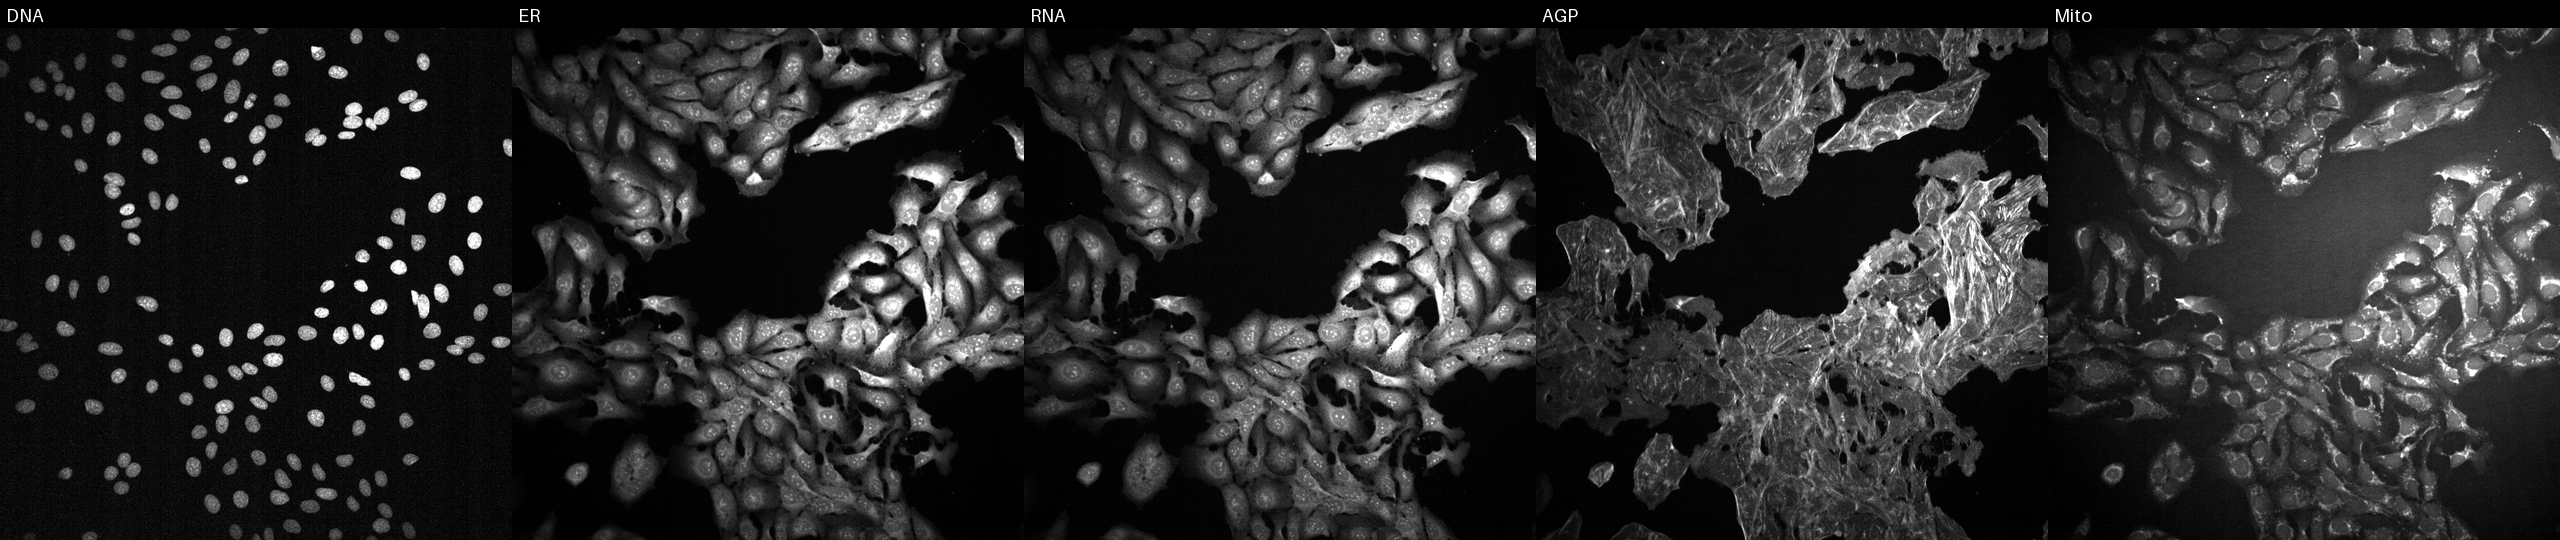
U2OS cells, Cell Painting assay, exposed to a small-molecule compound (JUMP id JCP2022_022359). Panels show, left to right, Hoechst 33342, concanavalin A, SYTO 14, phalloidin and WGA, MitoTracker. Each panel is percentile-stretched 16-bit fluorescence.